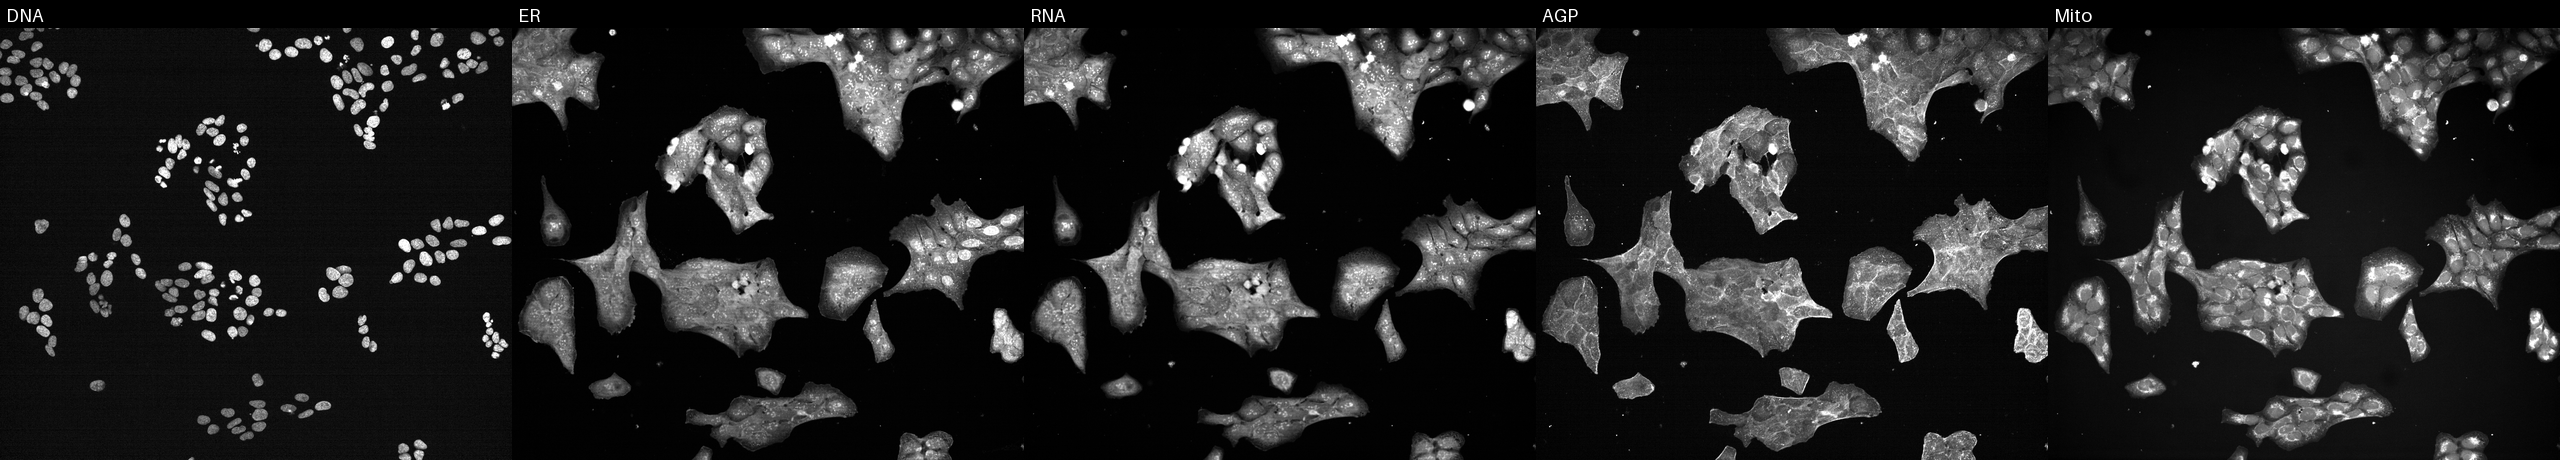
U2OS cells, Cell Painting assay, perturbed with a small-molecule compound (JUMP id JCP2022_081555). The five panels, left to right, show DNA, ER, RNA, AGP, and Mito. Each panel is percentile-stretched 16-bit fluorescence. Source 7, plate CP2-SC1-25, well N02.